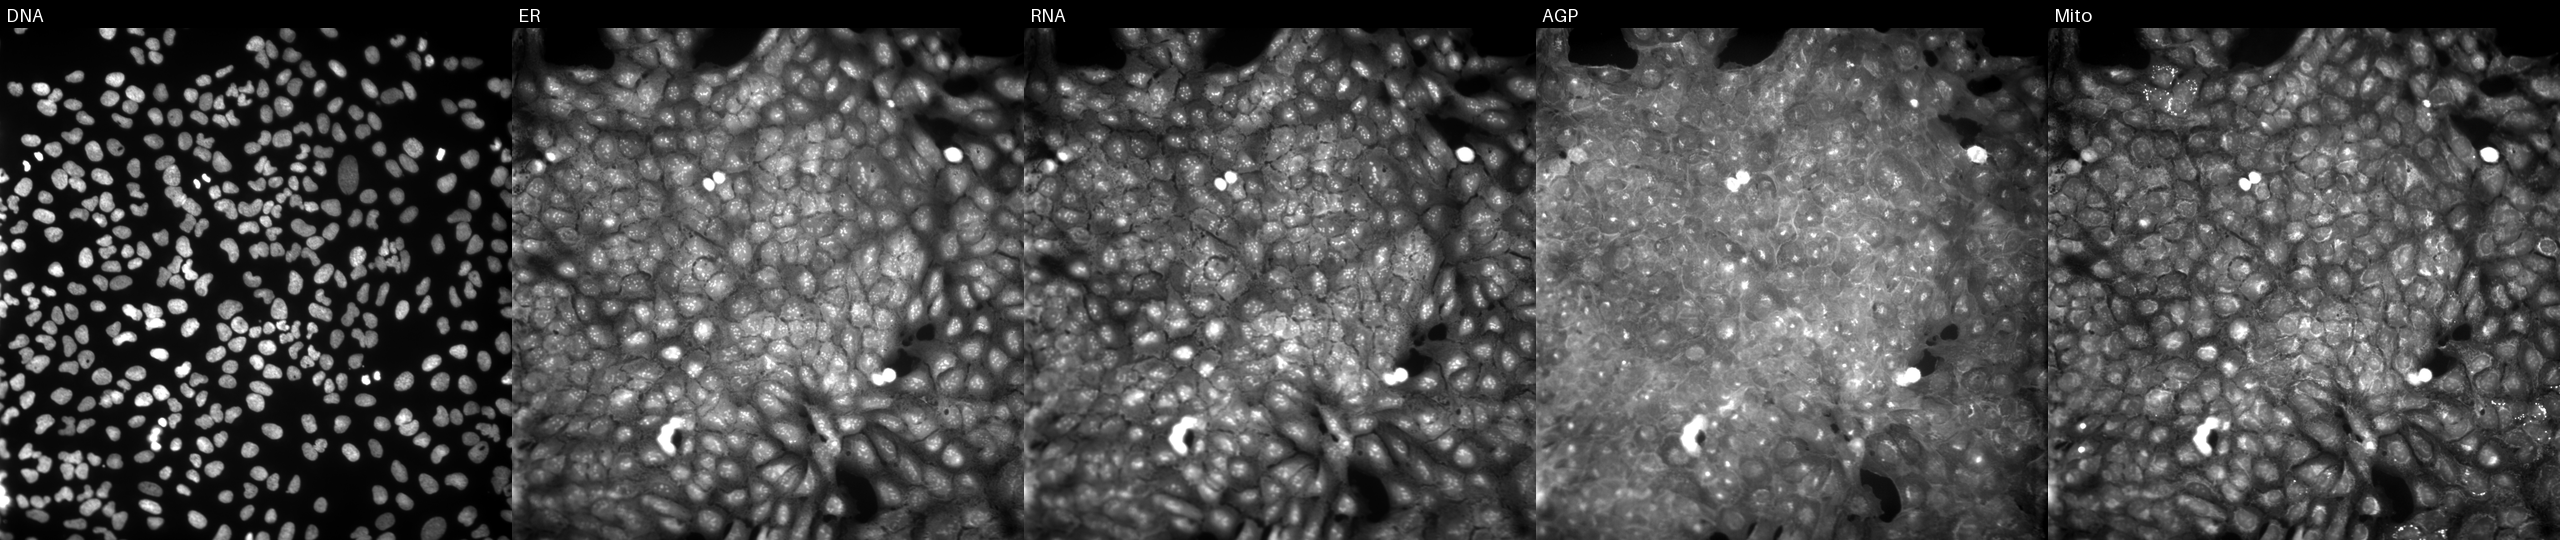
JUMP Cell Painting — COMPOUND plate. U2OS cells treated with a small-molecule compound. The five panels, left to right, show DNA, ER, RNA, AGP, and Mito. Source 9, plate GR00003381, well AA12.